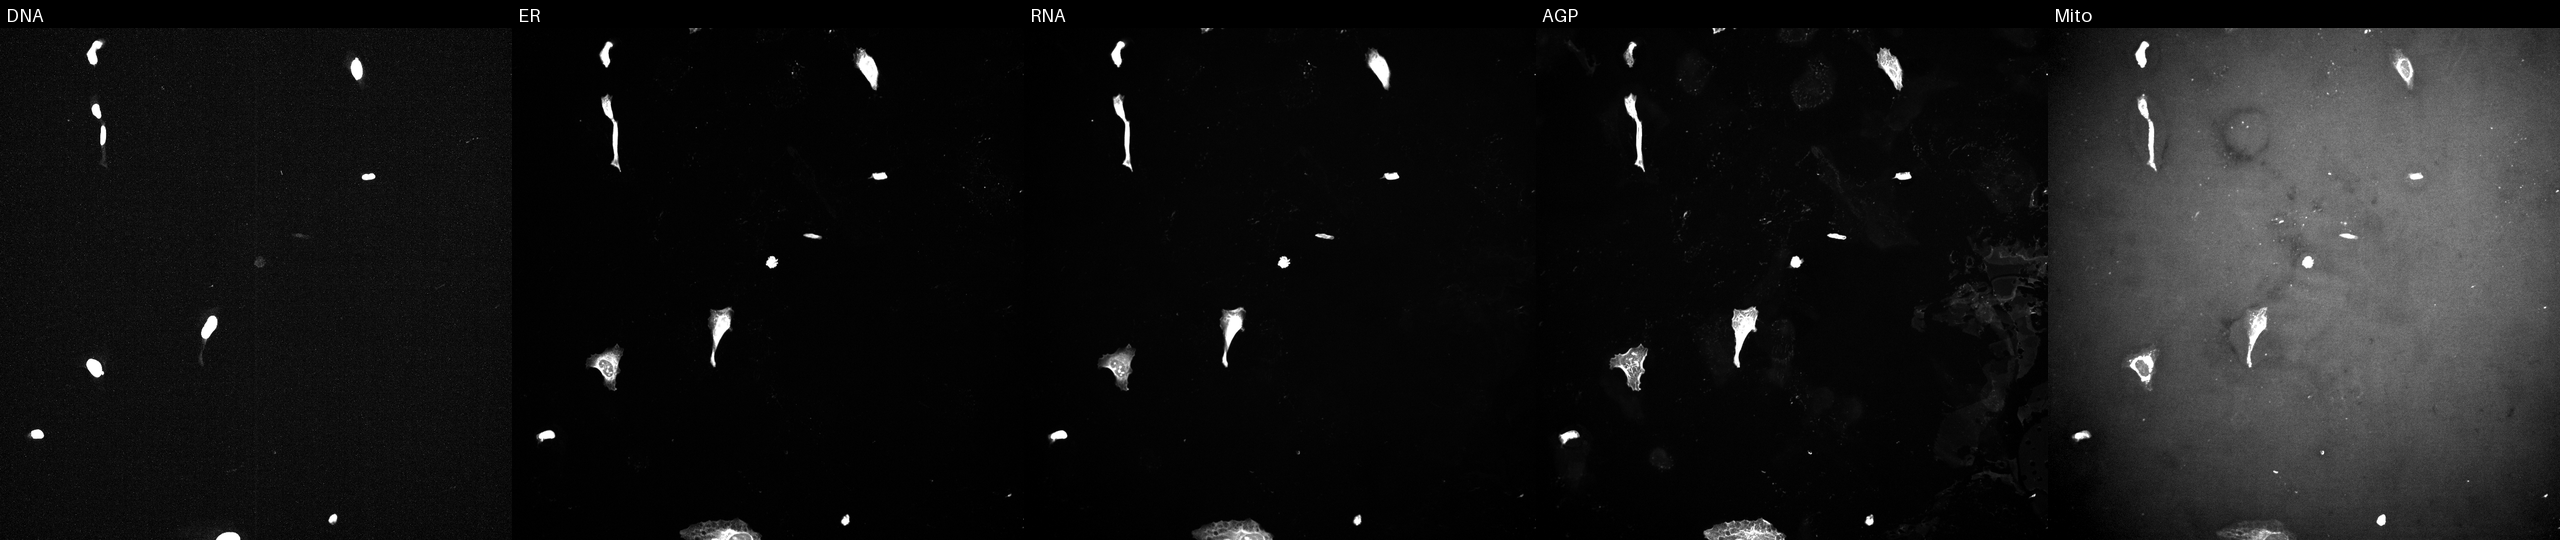
Channels (left→right): DNA (nuclei); ER (endoplasmic reticulum); RNA (nucleoli and cytoplasmic RNA); AGP (actin cytoskeleton, Golgi, and plasma membrane); Mito (mitochondria). U2OS osteosarcoma cells treated with DMSO vehicle only (negative control). Cell Painting assay, JUMP-CP dataset.